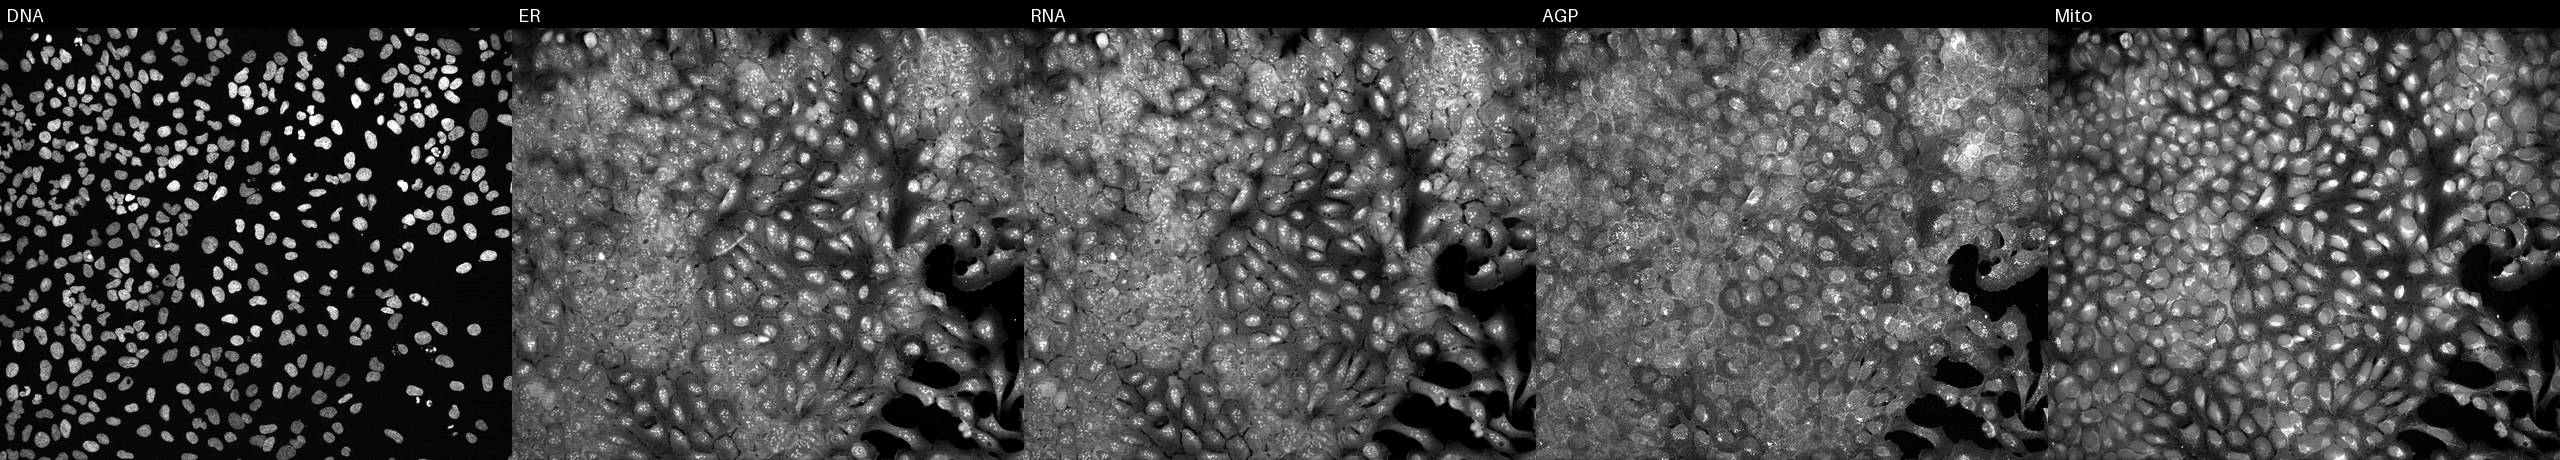
JUMP Cell Painting — CRISPR plate. U2OS cells following CRISPR knockout of ALG8. The five panels, left to right, show DNA, ER, RNA, AGP, and Mito.